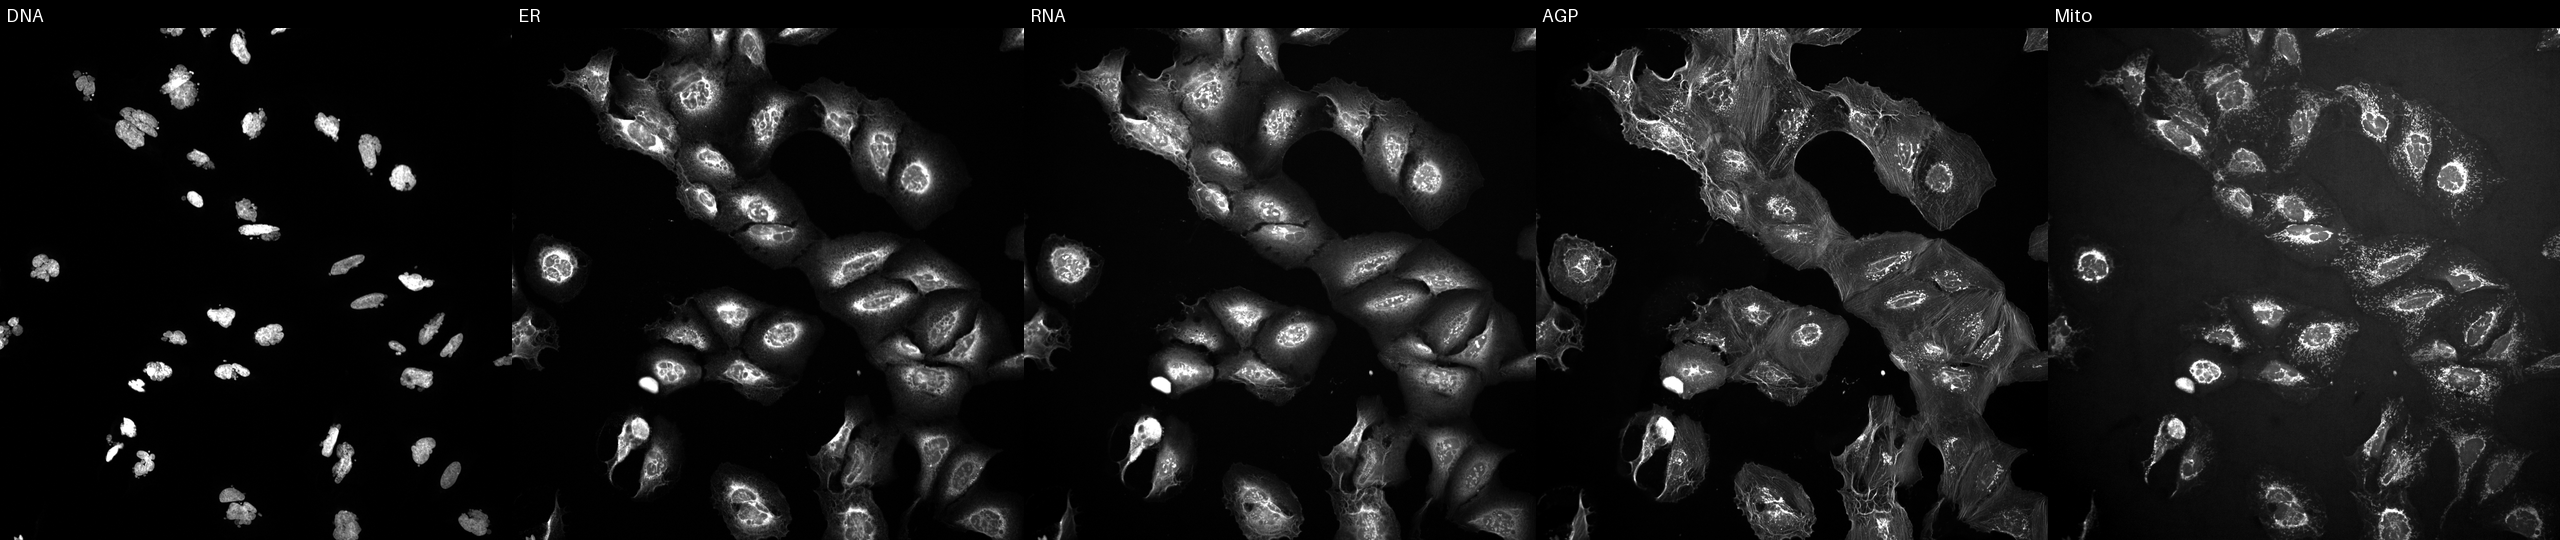
Five-channel Cell Painting image of U2OS cells exposed to the positive-control compound AMG900 (JUMP id JCP2022_037716). Panels show, left to right, DNA, ER, RNA, AGP, and Mito.